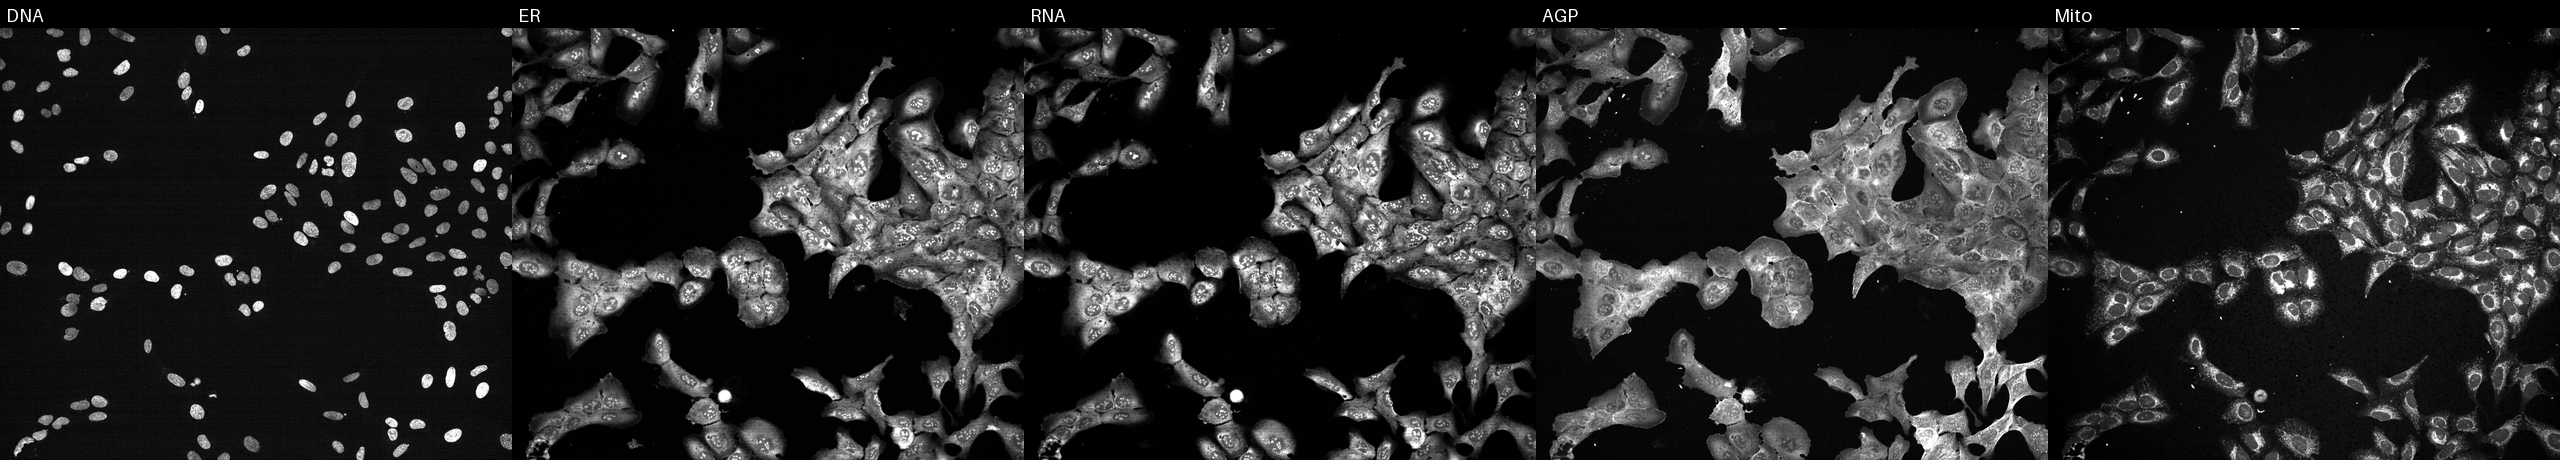
Five-channel Cell Painting image of U2OS cells following CRISPR knockout of EIF2S2 (JUMP id JCP2022_802055). Panels show, left to right, DNA, ER, RNA, AGP, and Mito.